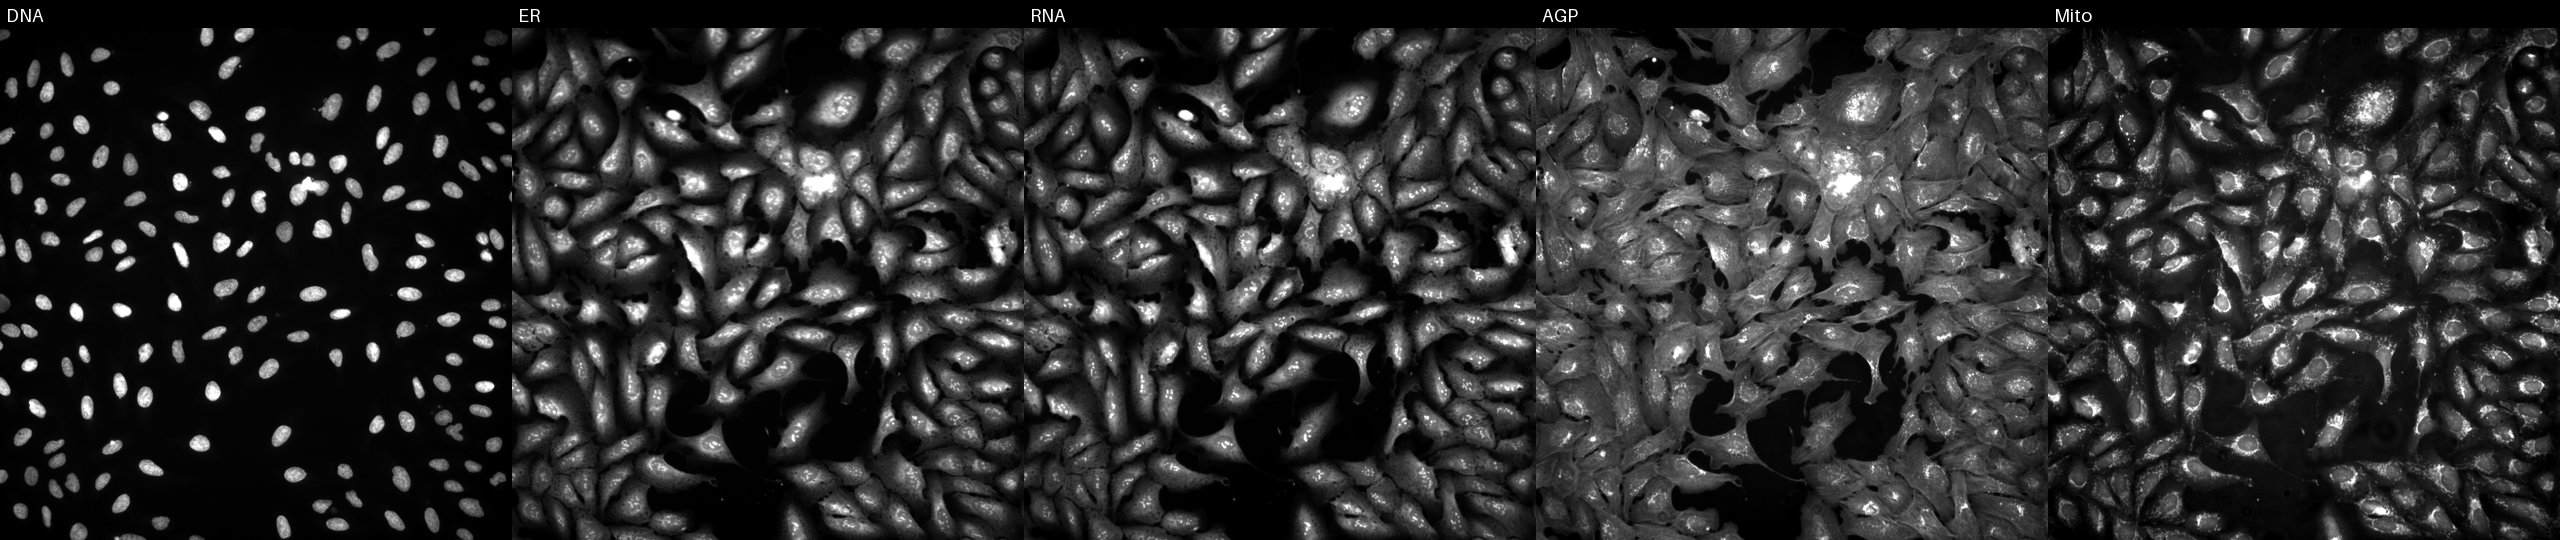
This image strip shows the five Cell Painting channels for a single field of U2OS cells with MLKL overexpressed (ORF) (JUMP id JCP2022_904840). The five panels, left to right, show Hoechst 33342, concanavalin A, SYTO 14, phalloidin and WGA, MitoTracker. Source 4, plate BR00123945, well B08.